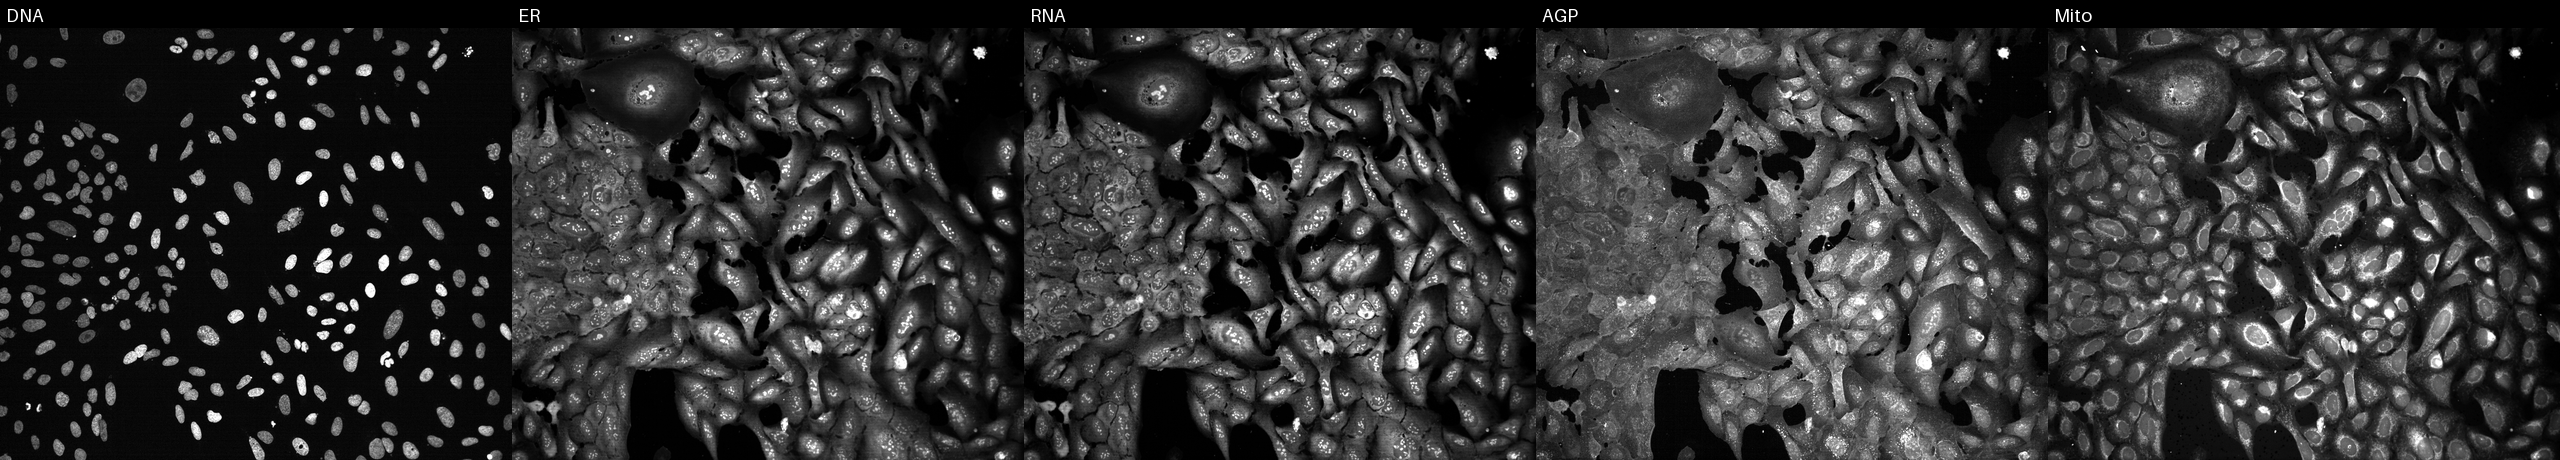
U2OS cells, Cell Painting assay, CRISPR-edited to disrupt MRC2. Panels show, left to right, Hoechst 33342, concanavalin A, SYTO 14, phalloidin and WGA, MitoTracker. Each panel is percentile-stretched 16-bit fluorescence.